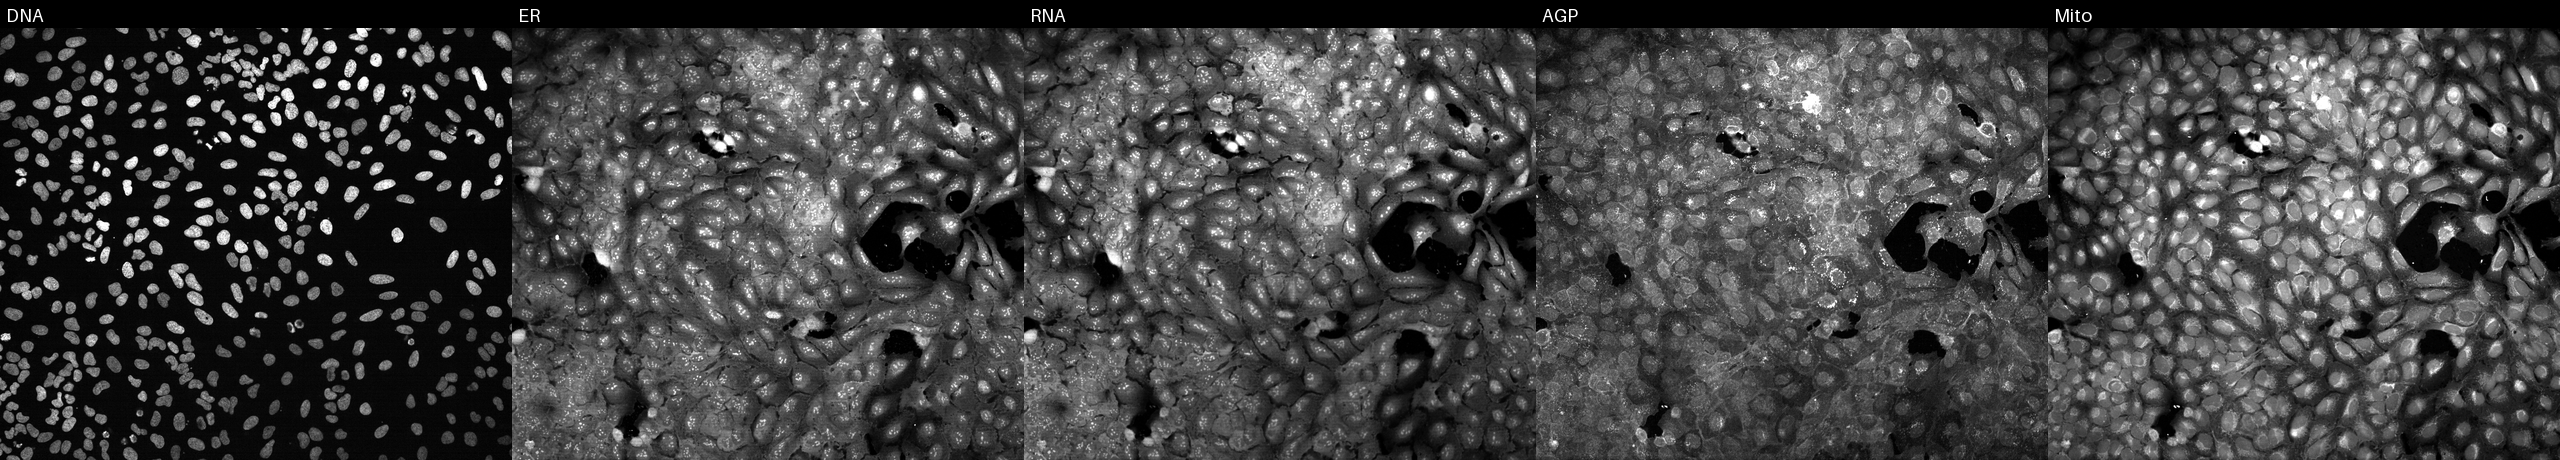
JUMP Cell Painting — CRISPR plate. U2OS cells CRISPR-edited to disrupt HAVCR1. The five panels, left to right, show DNA, ER, RNA, AGP, and Mito.